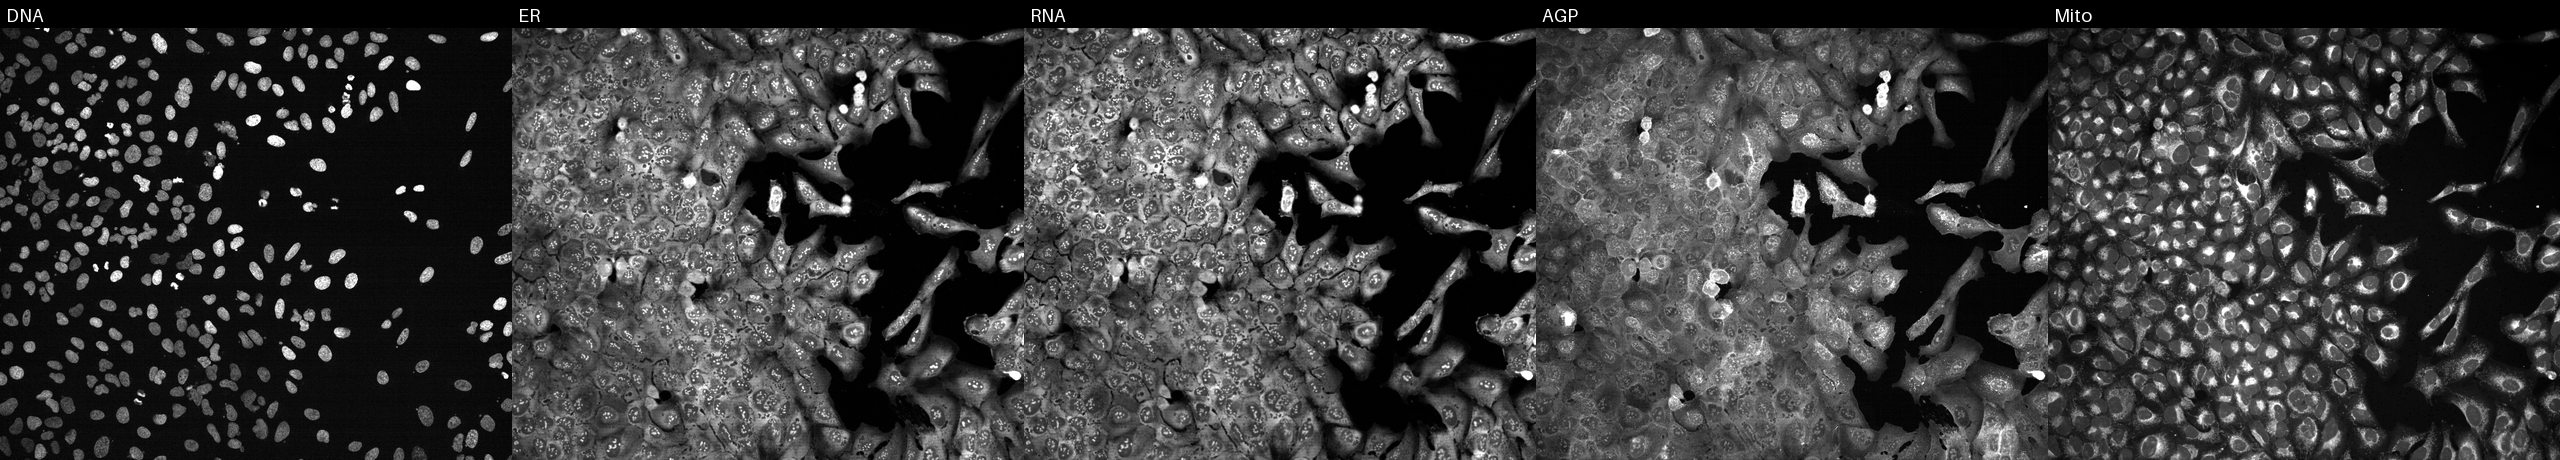
High-content fluorescence microscopy (Cell Painting). Cell line: U2OS. Perturbation: with ALG10B knocked out by CRISPR (JUMP id JCP2022_800404). Panels show, left to right, DNA (nuclei); ER (endoplasmic reticulum); RNA (nucleoli and cytoplasmic RNA); AGP (actin cytoskeleton, Golgi, and plasma membrane); Mito (mitochondria).